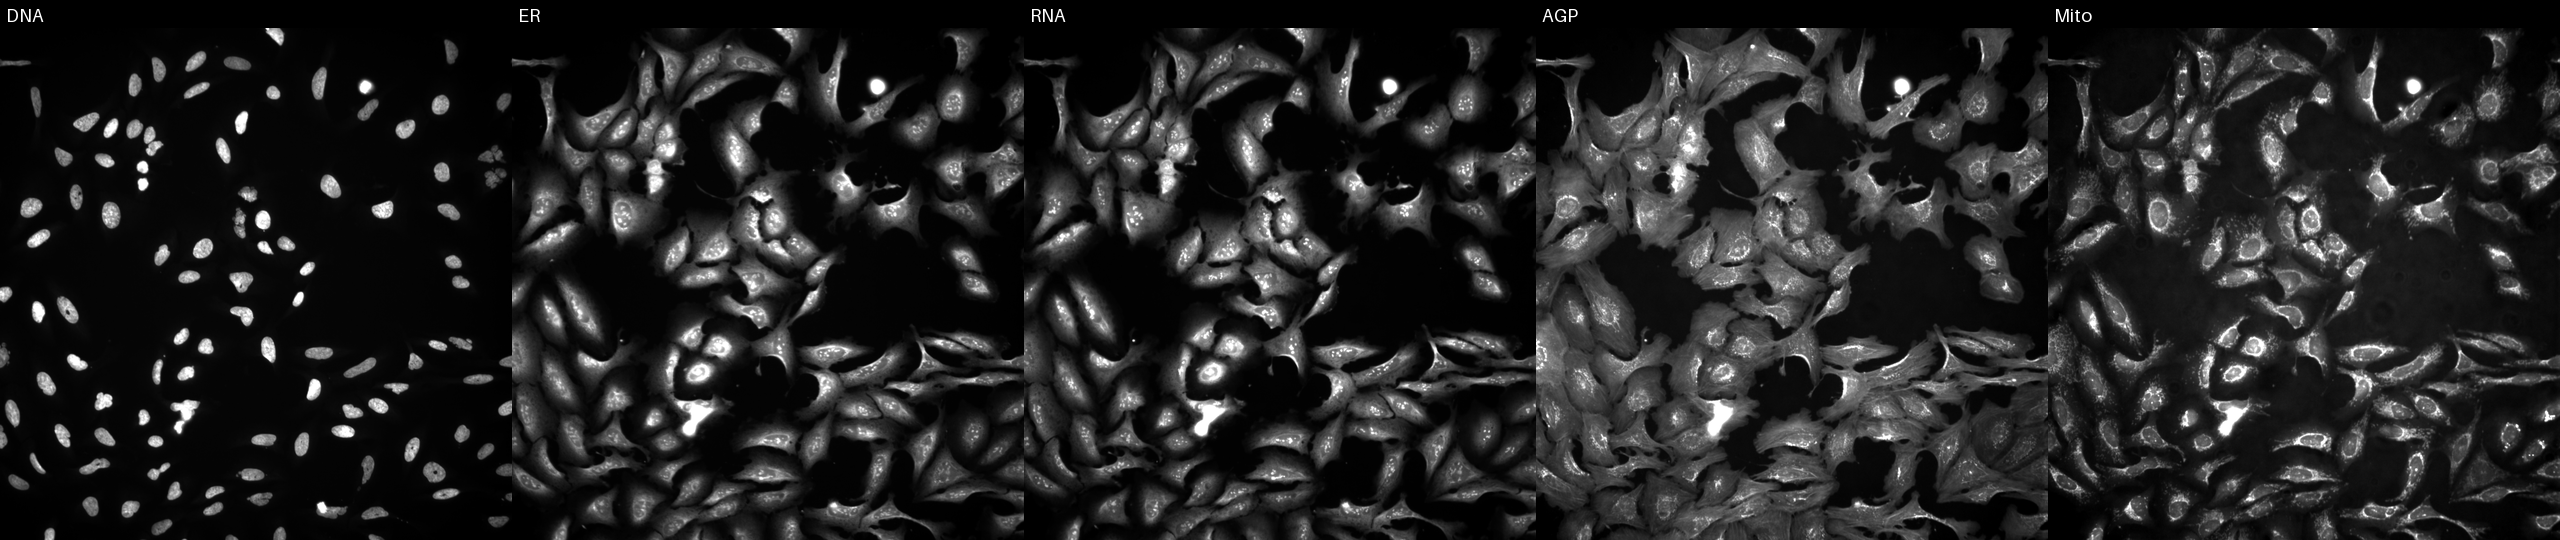
This image strip shows the five Cell Painting channels for a single field of U2OS cells with DCLK2 overexpressed (ORF). From left to right: DNA, ER, RNA, AGP, and Mito.